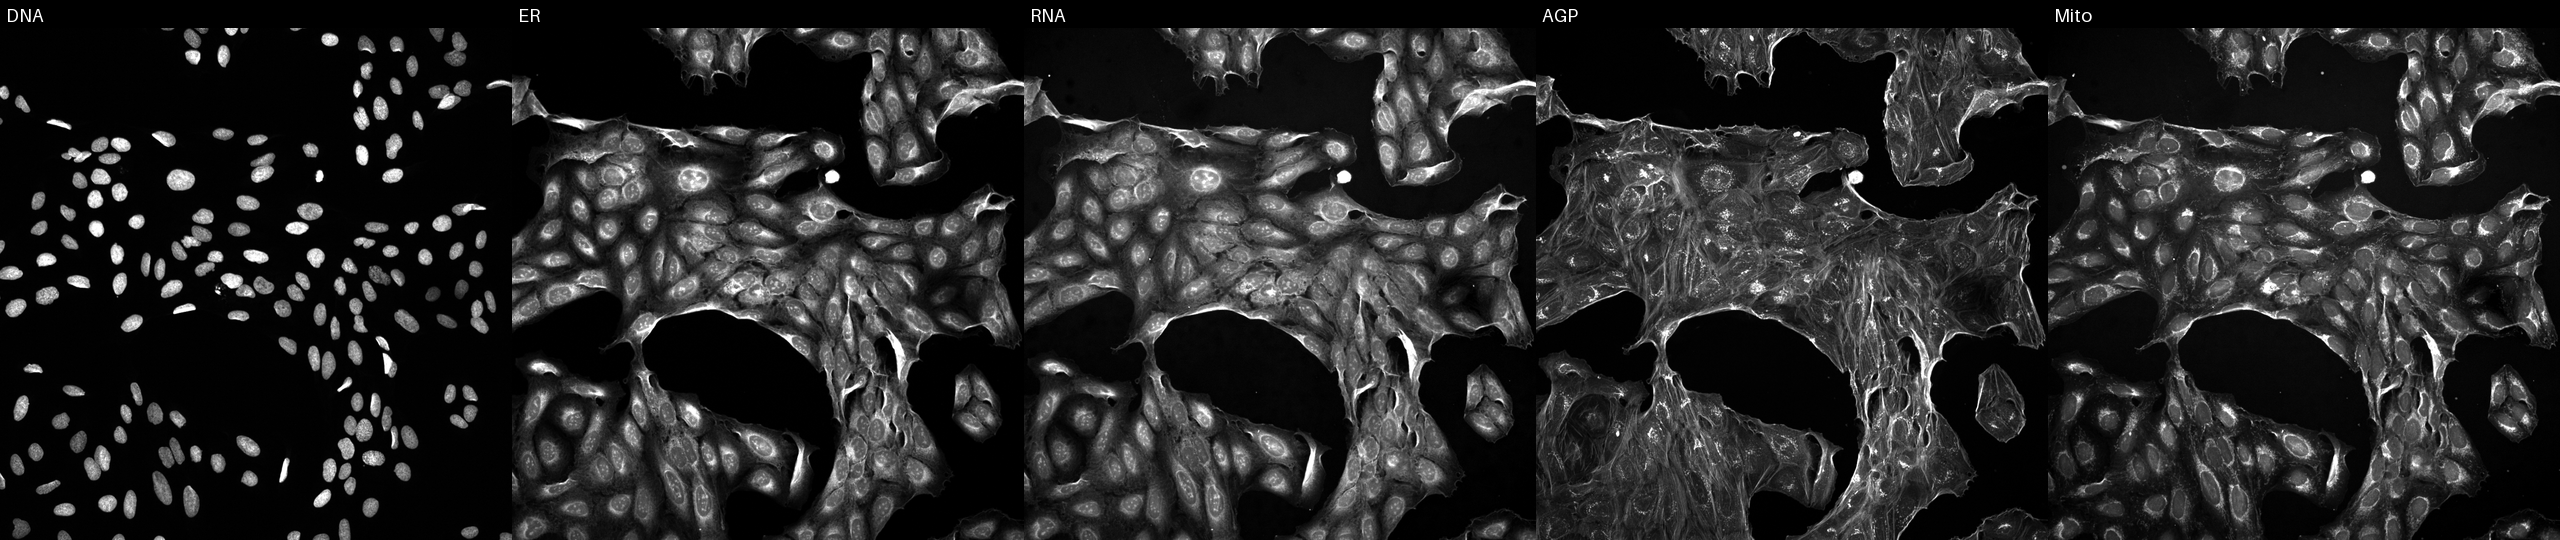
JUMP Cell Painting — TARGET2 plate. U2OS cells exposed to a small-molecule compound (InChIKey PMXCMJLOPOFPBT-UHFFFAOYSA-N) (JUMP id JCP2022_069668). The five panels, left to right, show DNA (nuclei); ER (endoplasmic reticulum); RNA (nucleoli and cytoplasmic RNA); AGP (actin cytoskeleton, Golgi, and plasma membrane); Mito (mitochondria).